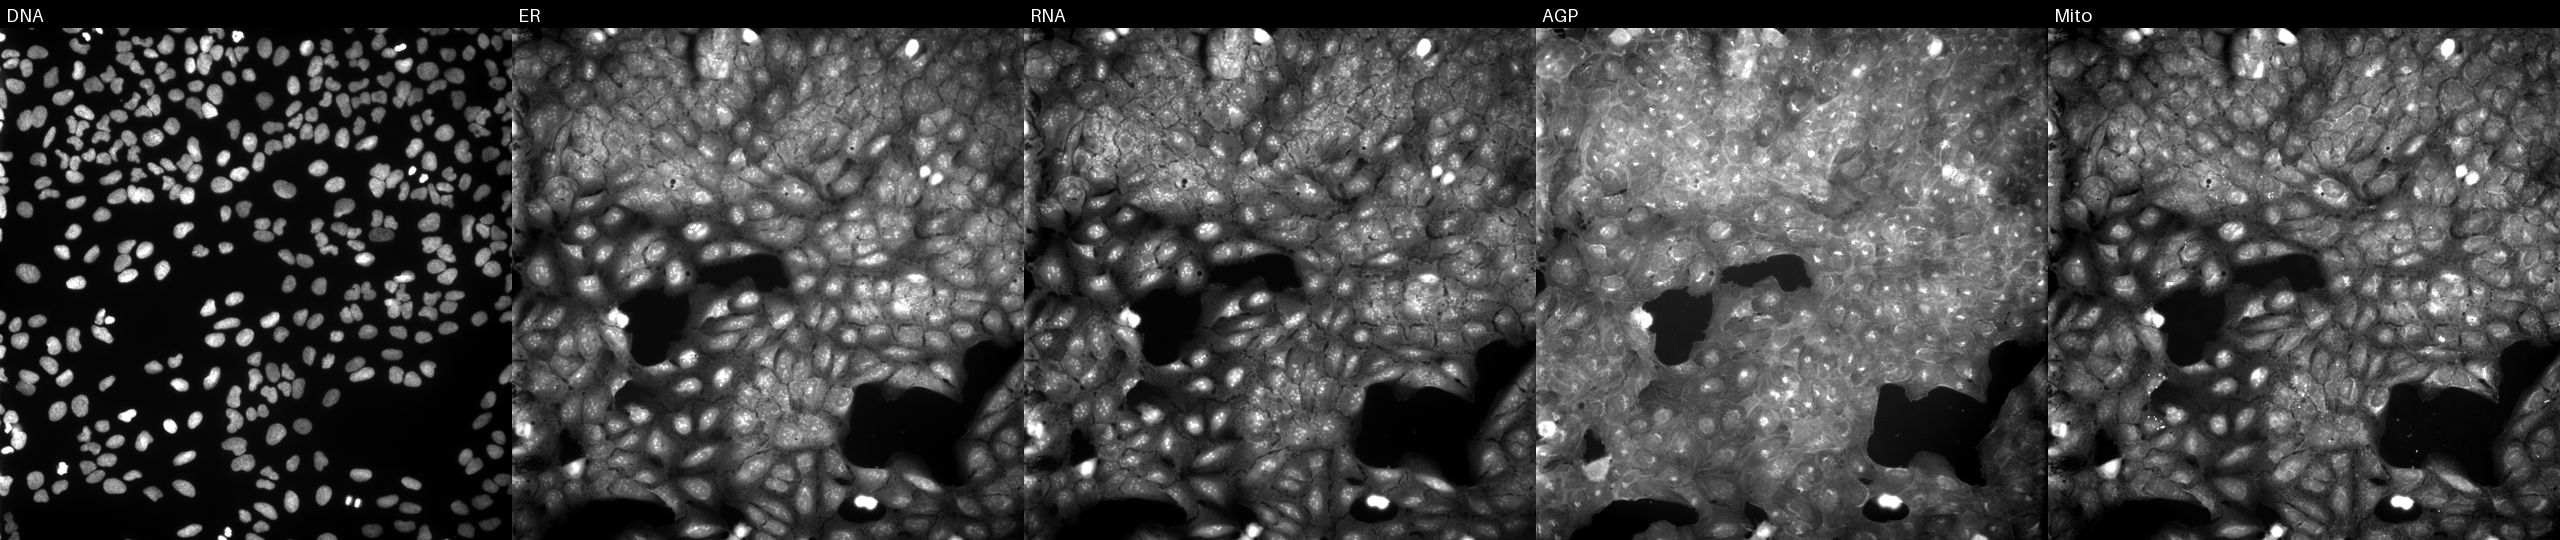
U2OS cells, Cell Painting assay, treated with a small-molecule compound (InChIKey NTIDMTFXCSMODC-UHFFFAOYSA-N) (JUMP id JCP2022_061249). Channels (left→right): DNA (nuclei); ER (endoplasmic reticulum); RNA (nucleoli and cytoplasmic RNA); AGP (actin cytoskeleton, Golgi, and plasma membrane); Mito (mitochondria). Each panel is percentile-stretched 16-bit fluorescence.